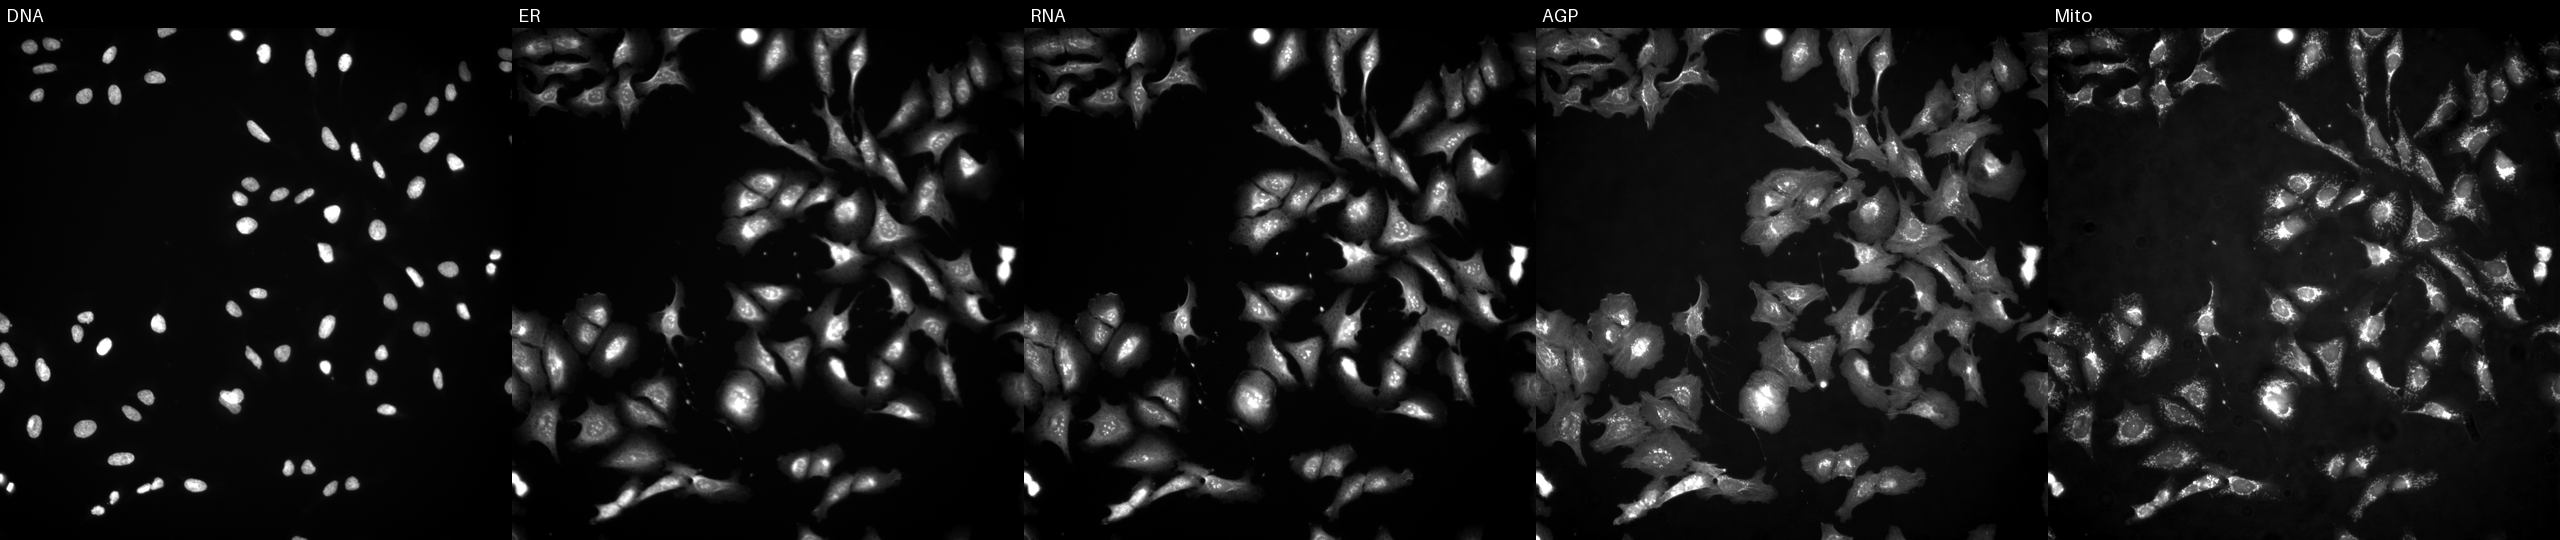
From left to right: DNA (nuclei); ER (endoplasmic reticulum); RNA (nucleoli and cytoplasmic RNA); AGP (actin cytoskeleton, Golgi, and plasma membrane); Mito (mitochondria). U2OS osteosarcoma cells with TSEN34 overexpressed (ORF). Cell Painting assay, JUMP-CP dataset. Source 4, plate BR00124787, well M15.